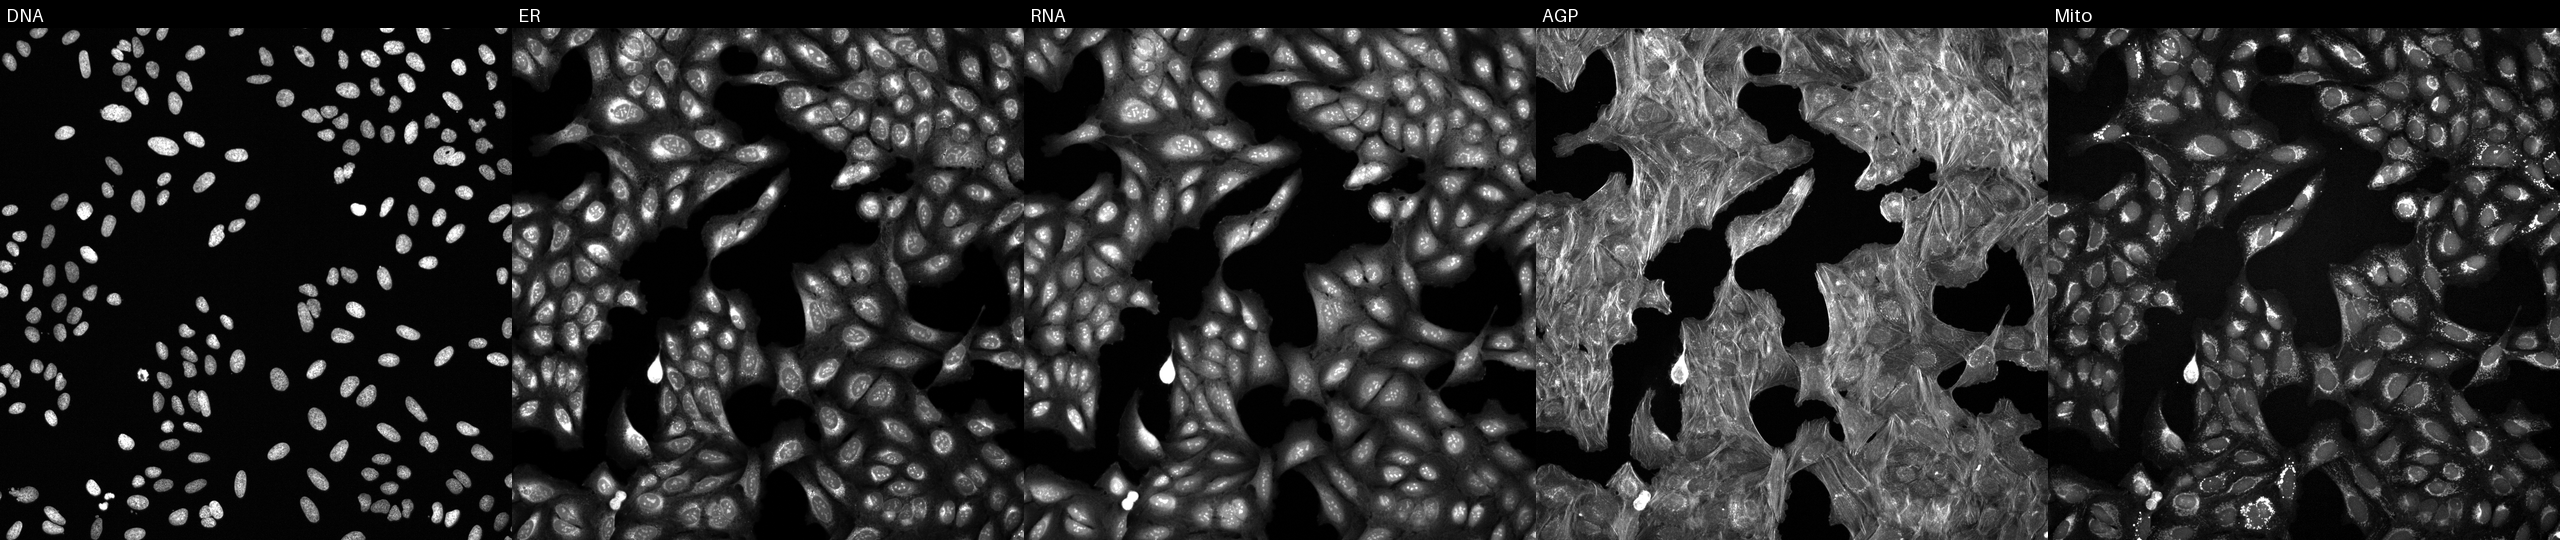
U2OS cells, Cell Painting assay, perturbed with a small-molecule compound [SMILES: Cc1nn(C)c2[nH]c(=NNC(=O)N=c3cc(Cl)[nH]c(Cl)c3)cc(C(C)C)c12] (JUMP id JCP2022_079562). Panels show, left to right, DNA (nuclei); ER (endoplasmic reticulum); RNA (nucleoli and cytoplasmic RNA); AGP (actin cytoskeleton, Golgi, and plasma membrane); Mito (mitochondria). Each panel is percentile-stretched 16-bit fluorescence. Source 6, plate 110000293093, well A15.